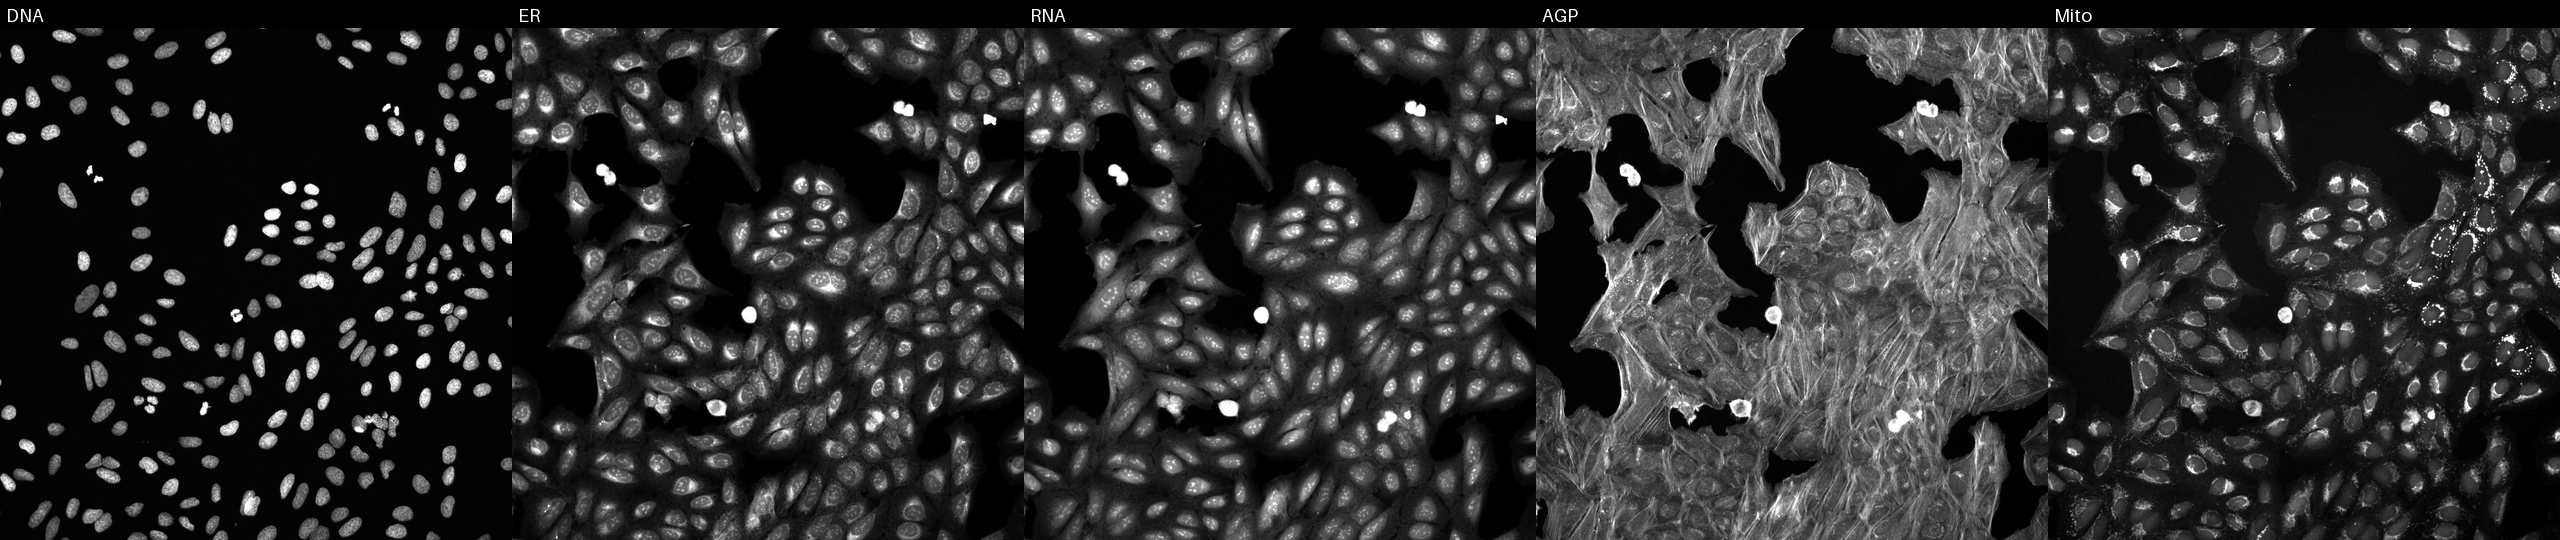
U2OS cells, Cell Painting assay, treated with a small-molecule compound (JUMP id JCP2022_096495). From left to right: DNA (nuclei); ER (endoplasmic reticulum); RNA (nucleoli and cytoplasmic RNA); AGP (actin cytoskeleton, Golgi, and plasma membrane); Mito (mitochondria). Each panel is percentile-stretched 16-bit fluorescence.